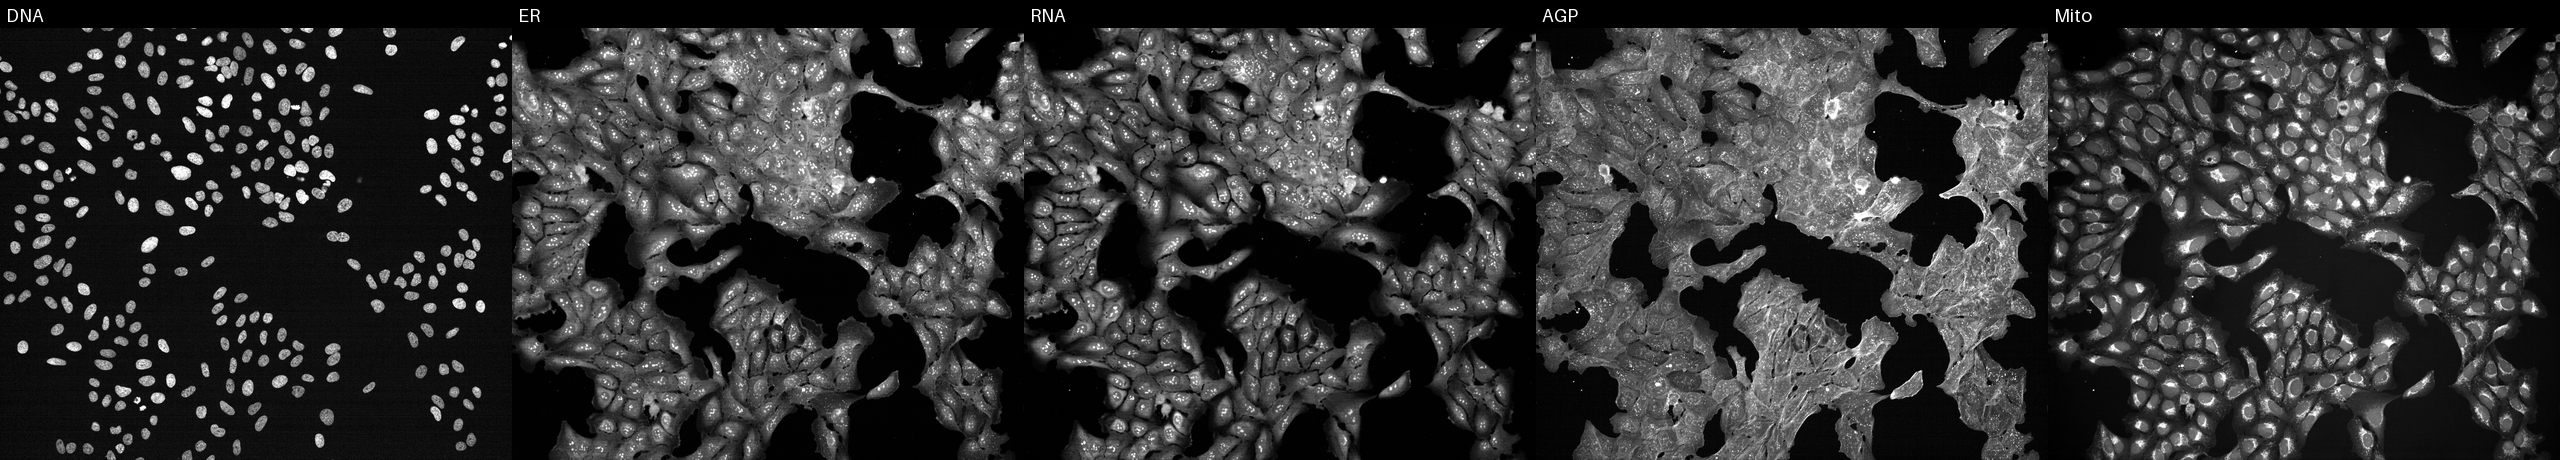
High-content fluorescence microscopy (Cell Painting). Cell line: U2OS. Perturbation: exposed to a small-molecule compound (InChIKey NBHPRWLFLUBAIE-UHFFFAOYSA-N) (JUMP id JCP2022_057881). The five panels, left to right, show DNA (nuclei); ER (endoplasmic reticulum); RNA (nucleoli and cytoplasmic RNA); AGP (actin cytoskeleton, Golgi, and plasma membrane); Mito (mitochondria). Source 7, plate CP3-SC1-25, well I11.